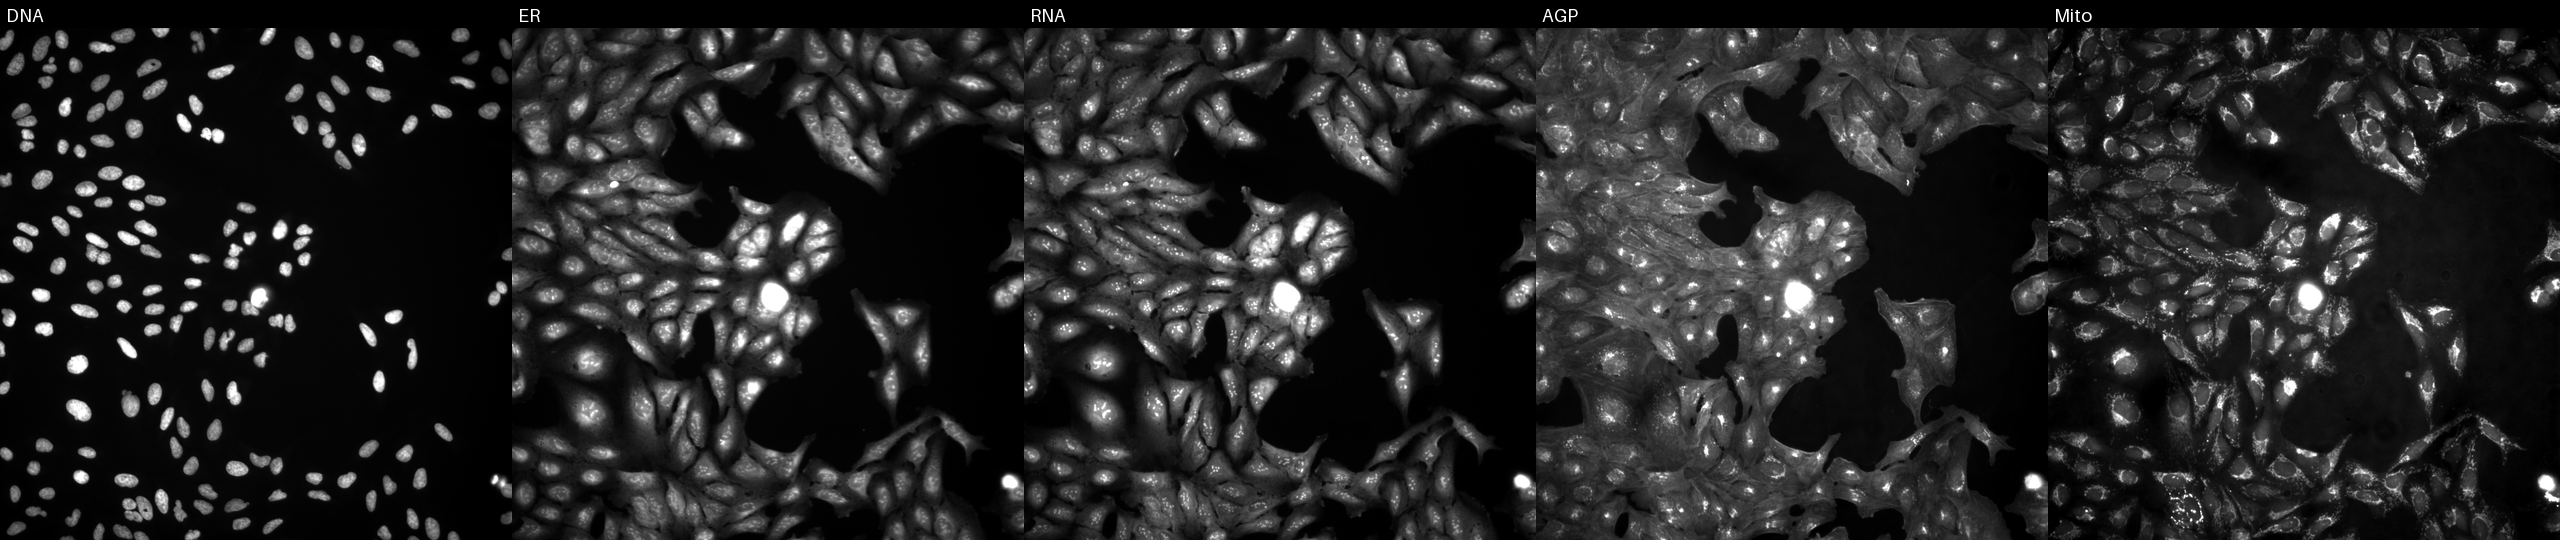
U2OS cells, Cell Painting assay, untreated (empty-well control). From left to right: Hoechst 33342, concanavalin A, SYTO 14, phalloidin and WGA, MitoTracker. Each panel is percentile-stretched 16-bit fluorescence.